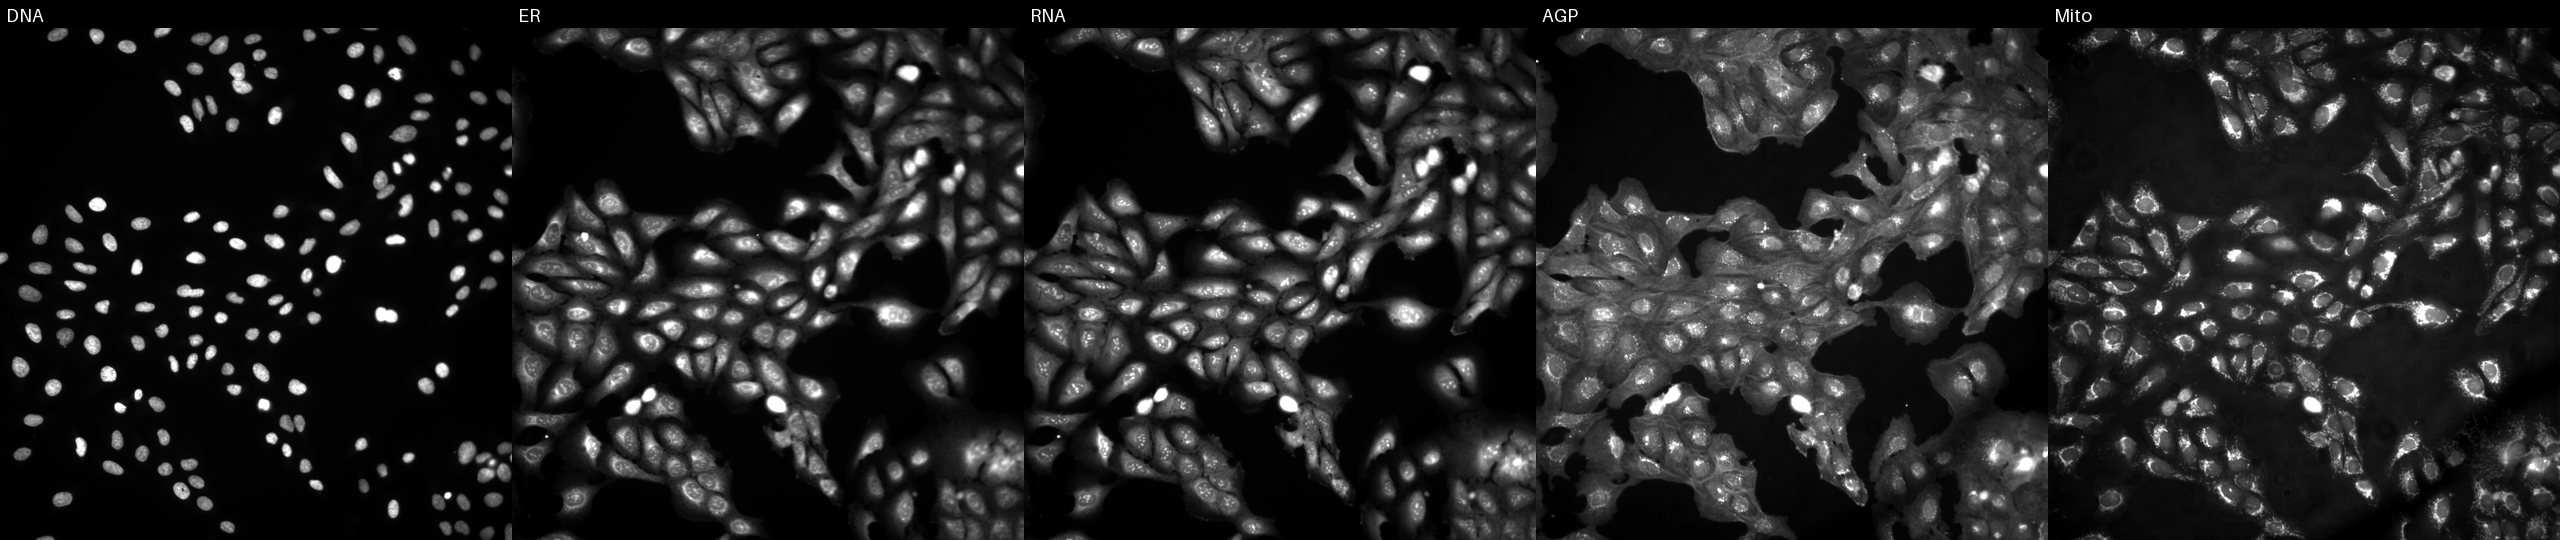
Panels show, left to right, DNA (nuclei); ER (endoplasmic reticulum); RNA (nucleoli and cytoplasmic RNA); AGP (actin cytoskeleton, Golgi, and plasma membrane); Mito (mitochondria). U2OS osteosarcoma cells untreated (empty-well control). Cell Painting assay, JUMP-CP dataset. Source 4, plate BR00124793, well E23.